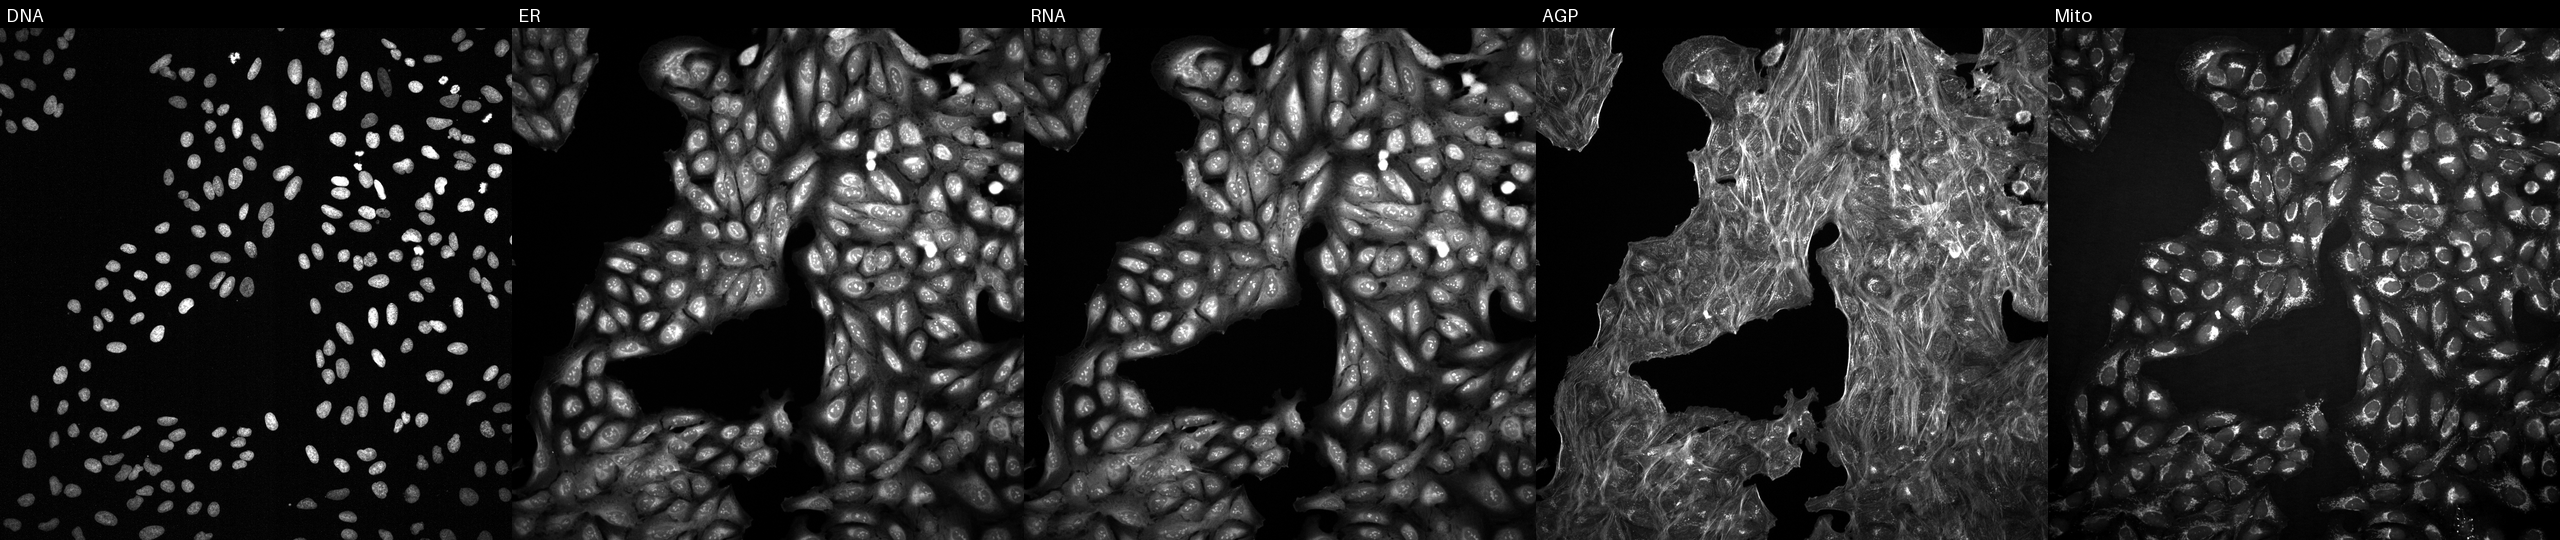
U2OS cells, Cell Painting assay, treated with DMSO vehicle only (negative control). The five panels, left to right, show Hoechst 33342, concanavalin A, SYTO 14, phalloidin and WGA, MitoTracker. Each panel is percentile-stretched 16-bit fluorescence.